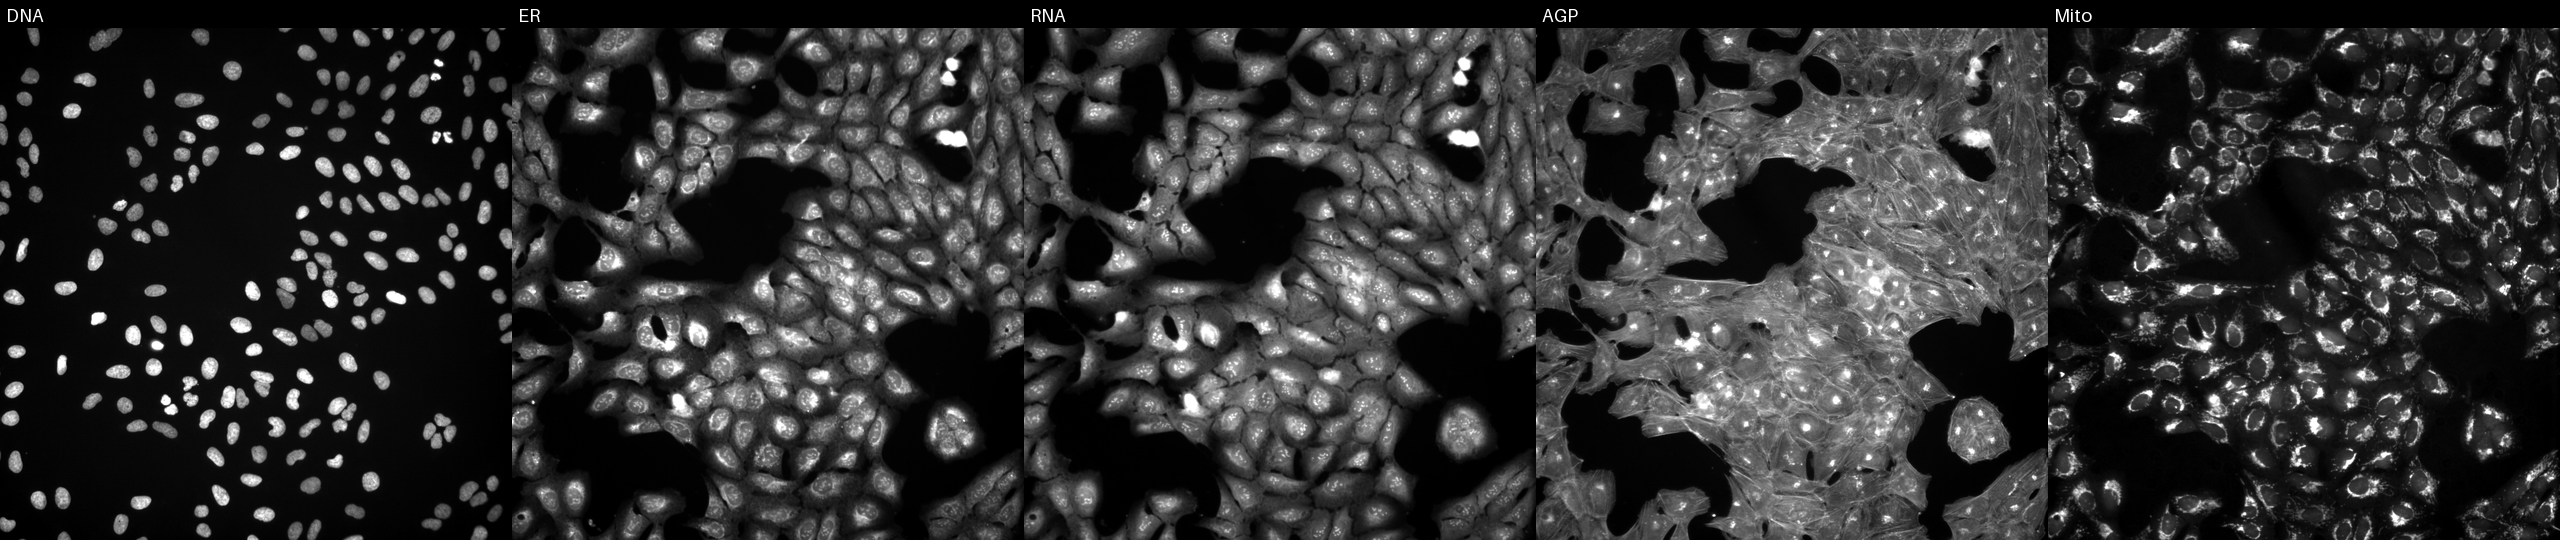
JUMP Cell Painting — TARGET2 plate. U2OS cells exposed to a small-molecule compound (InChIKey ZMUSCGJNJYXJBP-UHFFFAOYSA-N) [SMILES: CC1(C)OC2CC3C4CC=C5CC(=O)C=CC5(C)C4C(O)CC3(C)C2(C(=O)CO)O1] (JUMP id JCP2022_114322). Panels show, left to right, DNA (nuclei); ER (endoplasmic reticulum); RNA (nucleoli and cytoplasmic RNA); AGP (actin cytoskeleton, Golgi, and plasma membrane); Mito (mitochondria). Source 3, plate JCPQC053, well G05.